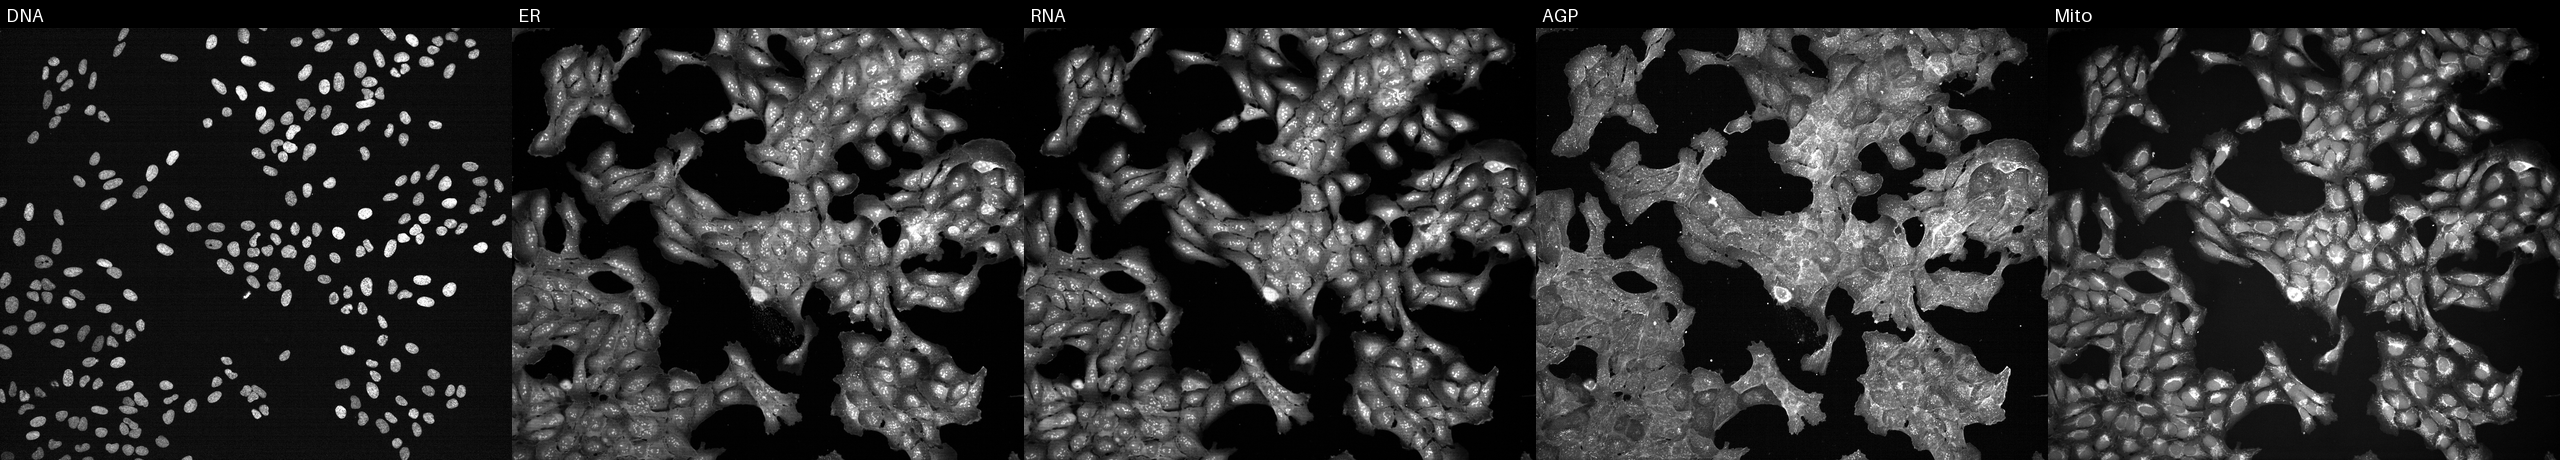
High-content fluorescence microscopy (Cell Painting). Cell line: U2OS. Perturbation: treated with a small-molecule compound (InChIKey FQUAFMNPXPXOJE-UHFFFAOYSA-N) (JUMP id JCP2022_022359). Channels (left→right): Hoechst 33342, concanavalin A, SYTO 14, phalloidin and WGA, MitoTracker. Source 7, plate CP2-SC1-25, well I04.